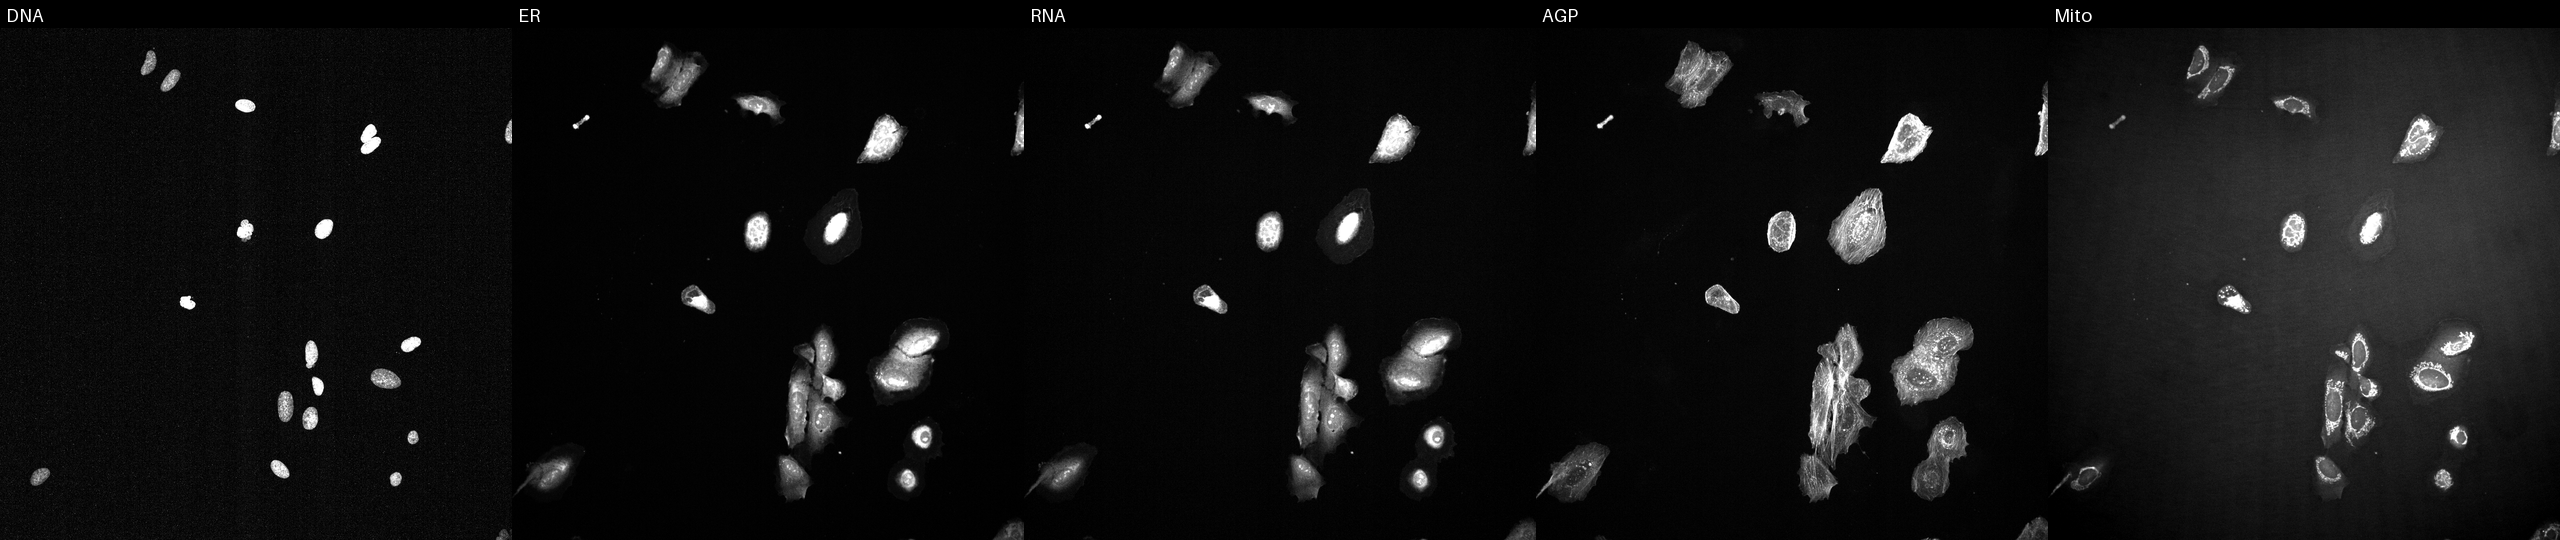
High-content fluorescence microscopy (Cell Painting). Cell line: U2OS. Perturbation: treated with a small-molecule compound [SMILES: N=c1cc(C(F)(F)F)c(-c2cc(N3CCOCC3)nc(N3CCOCC3)n2)c[nH]1] (JUMP id JCP2022_013856). The five panels, left to right, show DNA, ER, RNA, AGP, and Mito.